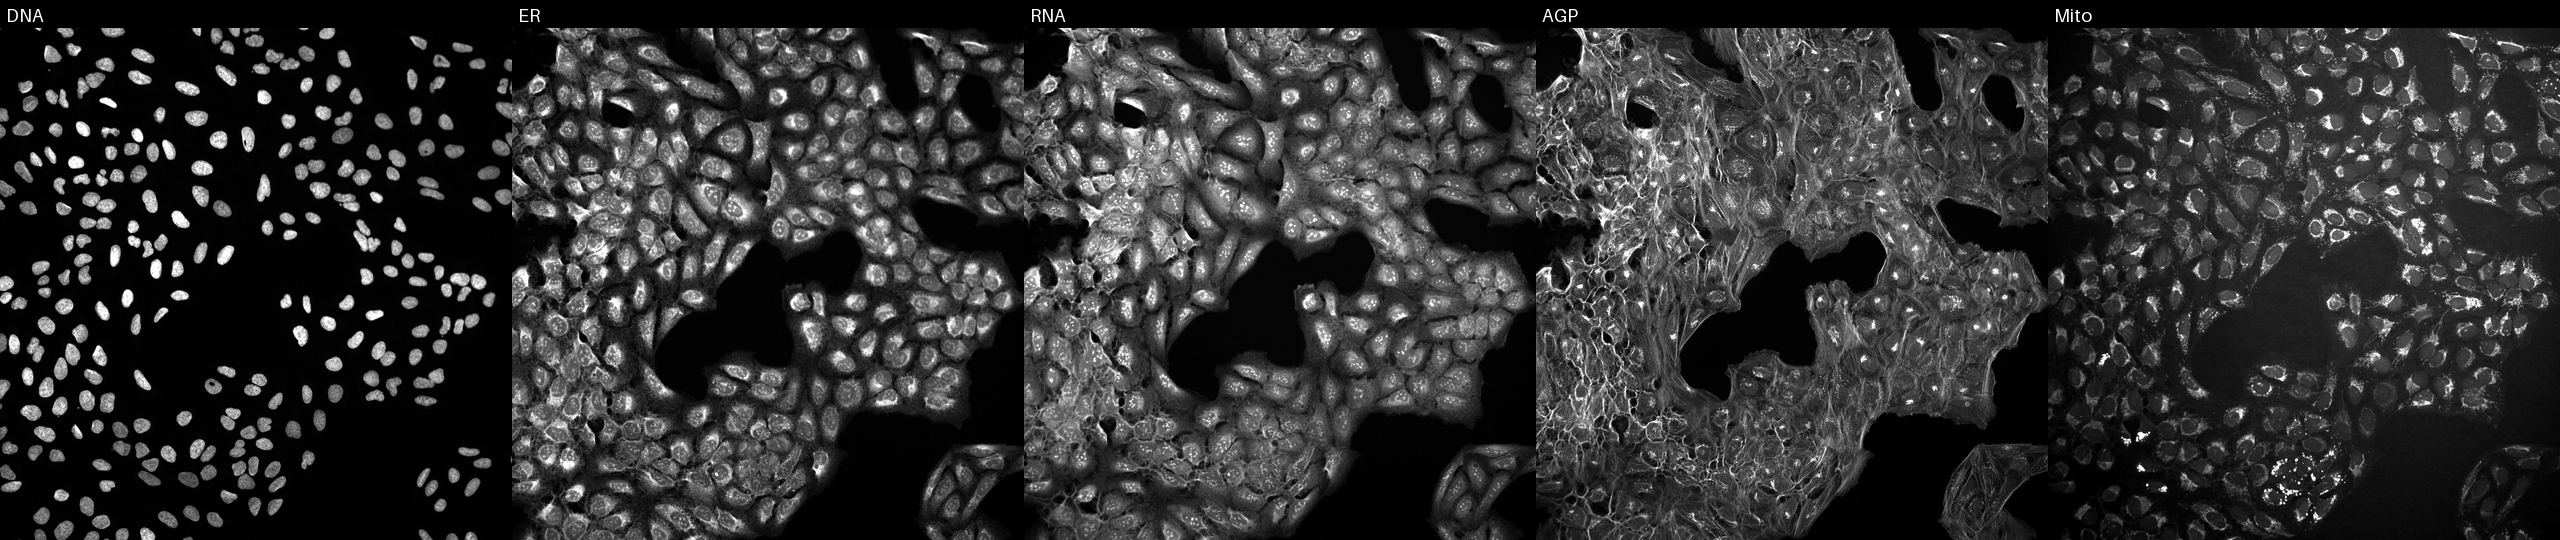
Channels (left→right): DNA (nuclei); ER (endoplasmic reticulum); RNA (nucleoli and cytoplasmic RNA); AGP (actin cytoskeleton, Golgi, and plasma membrane); Mito (mitochondria). U2OS osteosarcoma cells in an empty control well (no perturbation) (JUMP id JCP2022_999999). Cell Painting assay, JUMP-CP dataset. Source 10, plate Dest210531-152324, well E13.